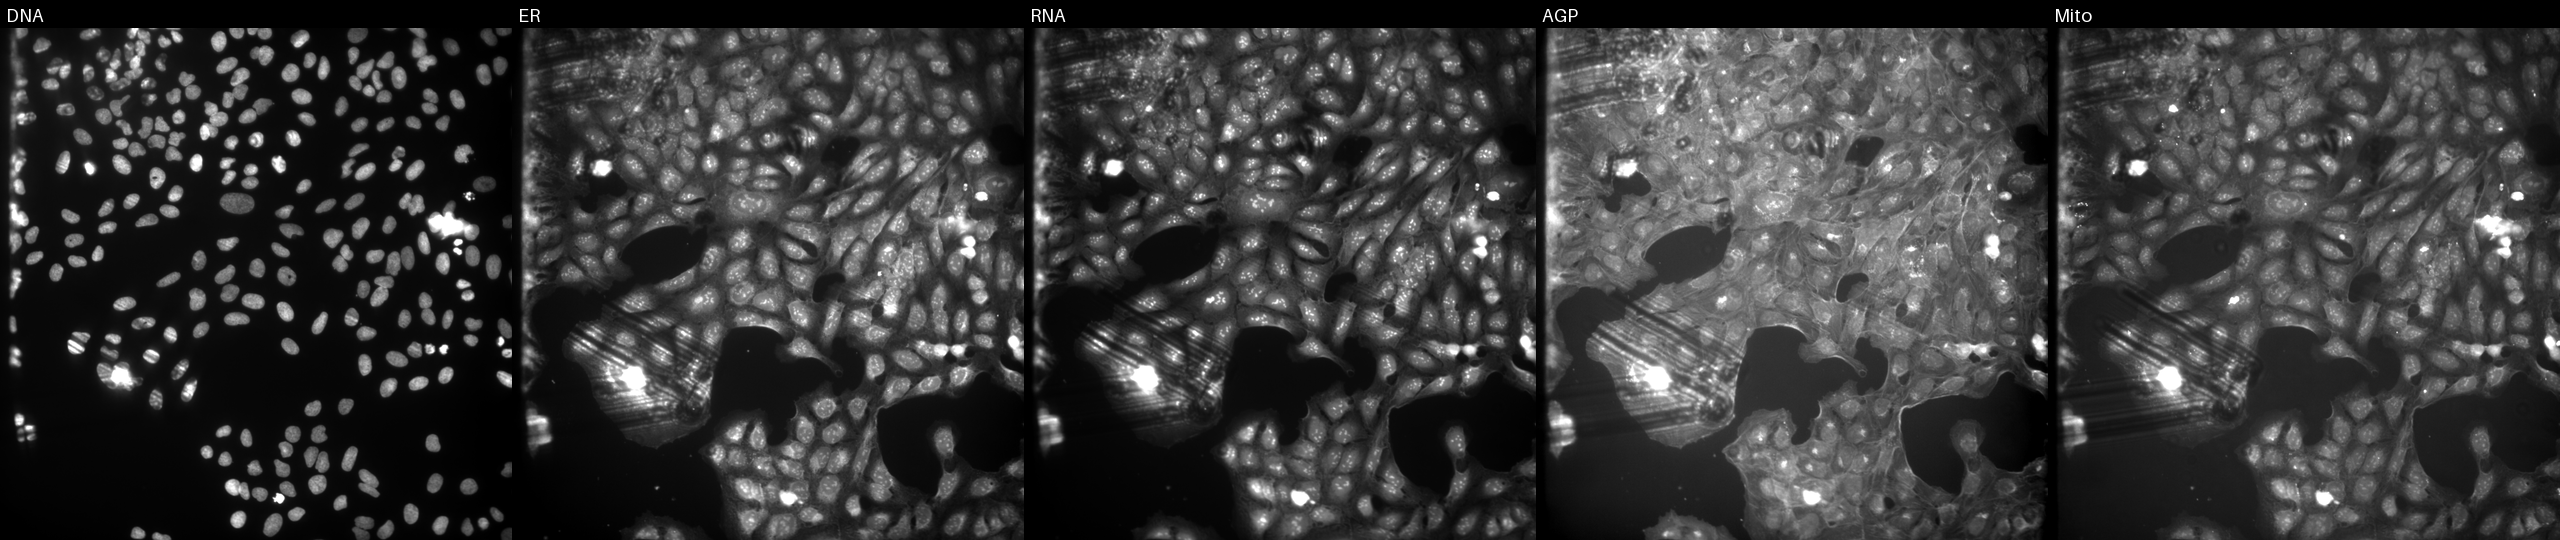
U2OS cells, Cell Painting assay, treated with aloxistatin (positive-control compound) (JUMP id JCP2022_085227). The five panels, left to right, show Hoechst 33342, concanavalin A, SYTO 14, phalloidin and WGA, MitoTracker. Each panel is percentile-stretched 16-bit fluorescence.